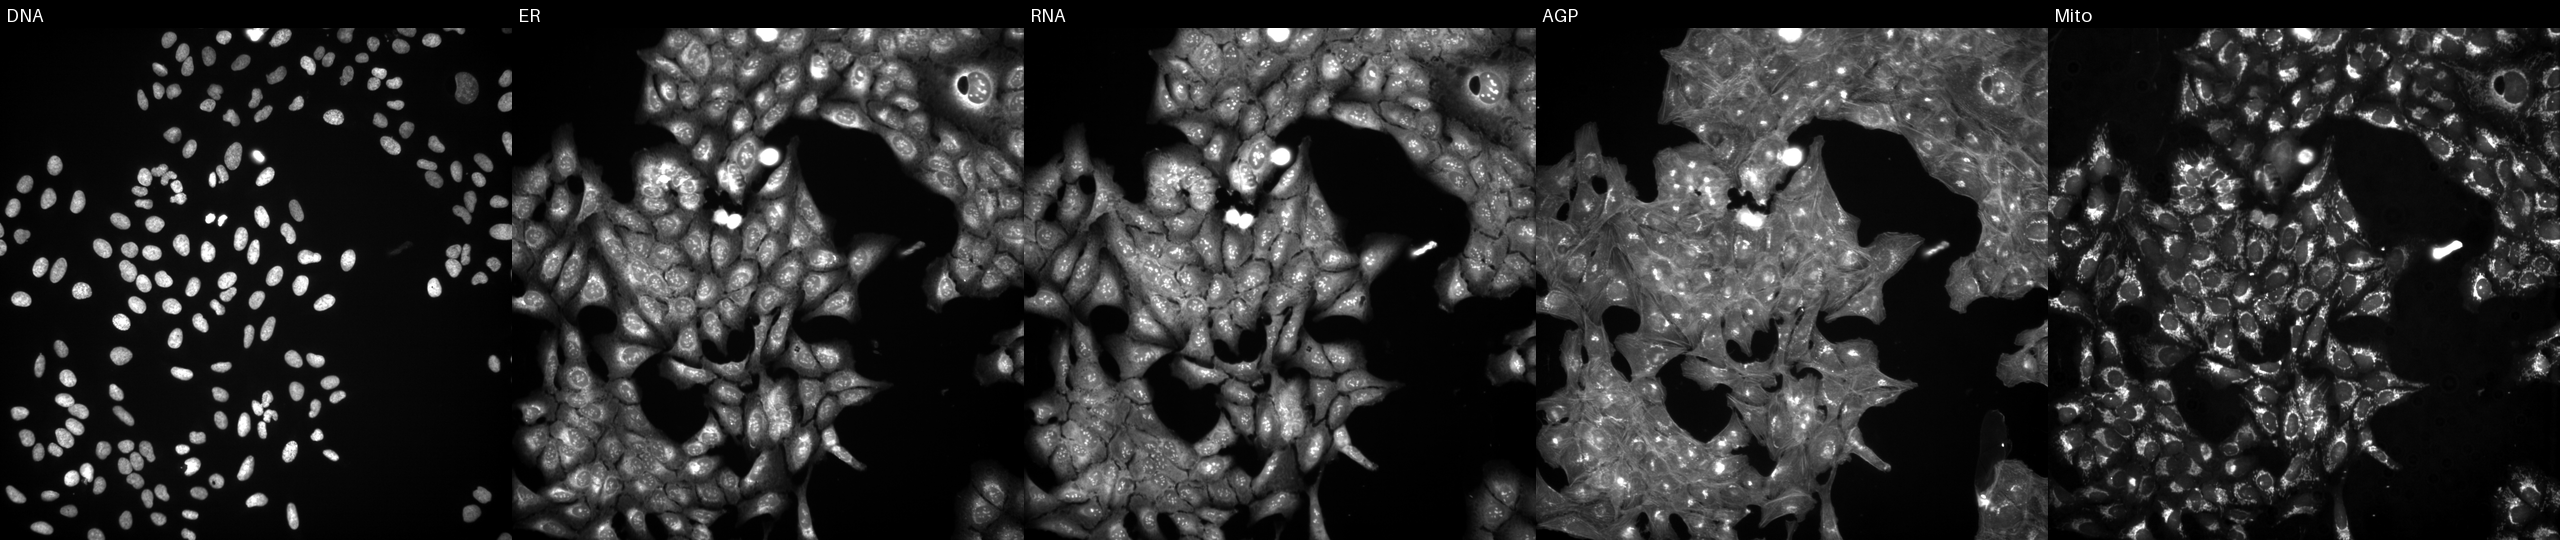
JUMP Cell Painting — COMPOUND plate. U2OS cells exposed to DMSO alone as a negative control. Channels (left→right): DNA, ER, RNA, AGP, and Mito.